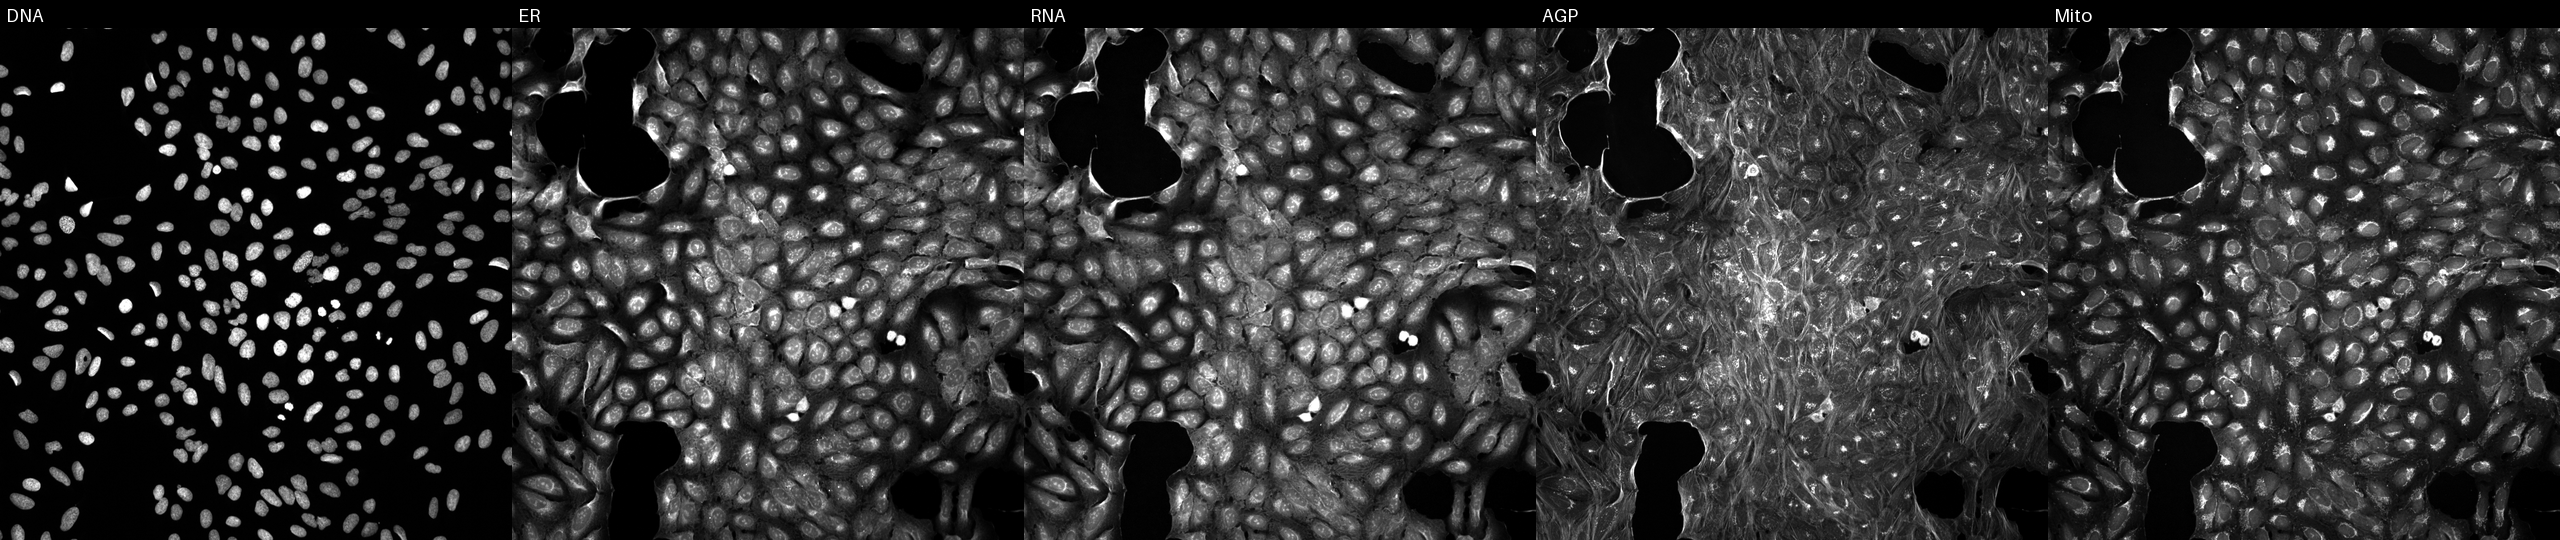
This image strip shows the five Cell Painting channels for a single field of U2OS cells exposed to DMSO alone as a negative control (JUMP id JCP2022_033924). Channels (left→right): Hoechst 33342, concanavalin A, SYTO 14, phalloidin and WGA, MitoTracker. Source 5, plate ACPJUM032, well M18.